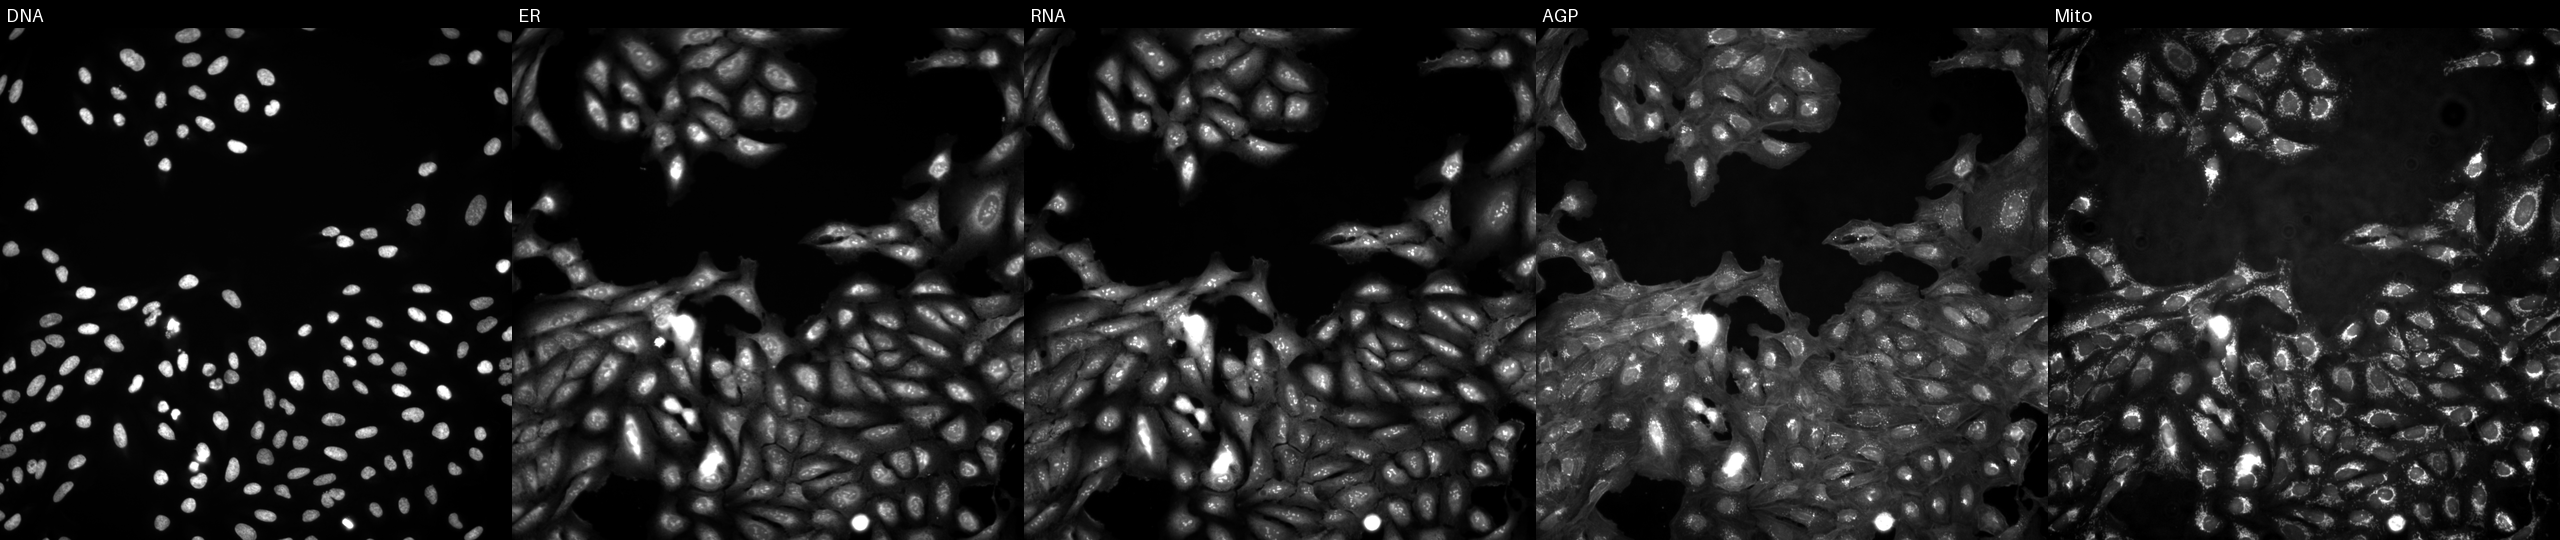
Five-channel Cell Painting image of U2OS cells in an empty control well (no perturbation). From left to right: Hoechst 33342, concanavalin A, SYTO 14, phalloidin and WGA, MitoTracker.